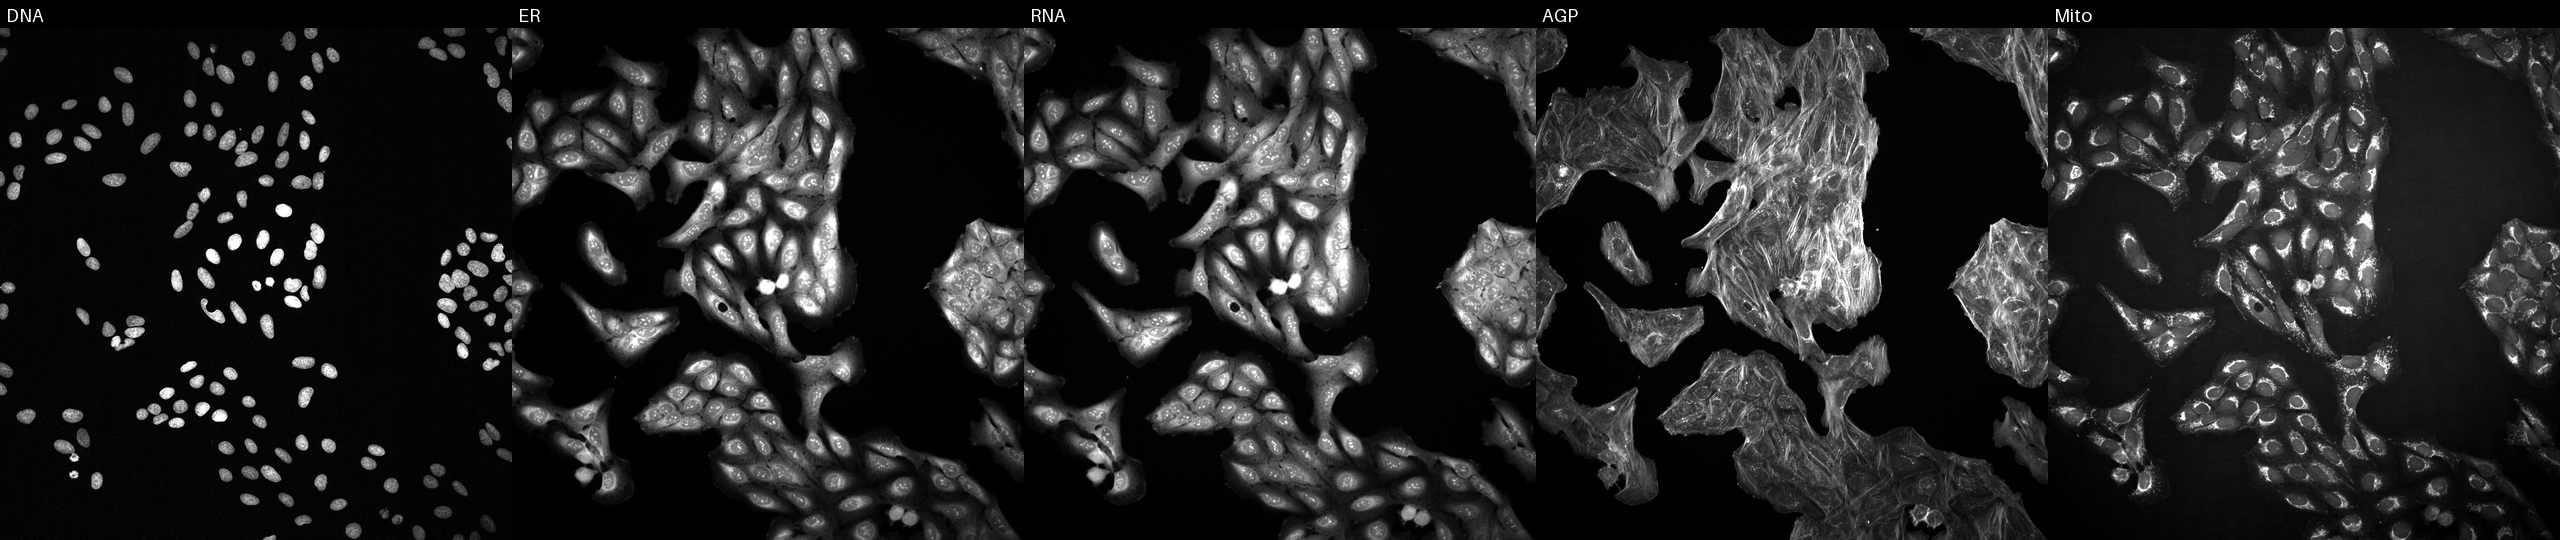
JUMP Cell Painting — COMPOUND plate. U2OS cells perturbed with a small-molecule compound (JUMP id JCP2022_041668). Channels (left→right): DNA, ER, RNA, AGP, and Mito. Source 2, plate 1053601756, well E18.